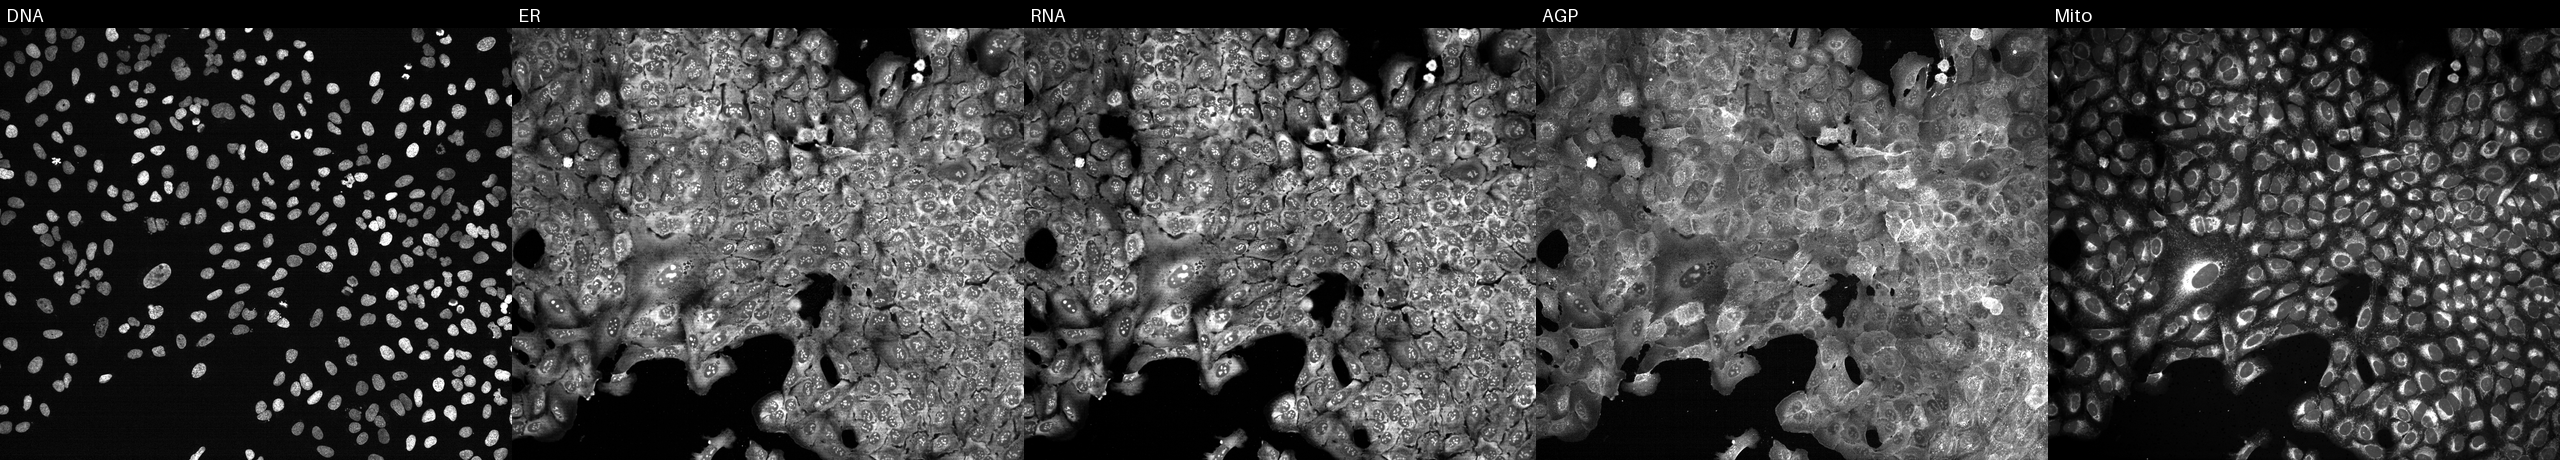
This image strip shows the five Cell Painting channels for a single field of U2OS cells following CRISPR knockout of HDC. Panels show, left to right, DNA (nuclei); ER (endoplasmic reticulum); RNA (nucleoli and cytoplasmic RNA); AGP (actin cytoskeleton, Golgi, and plasma membrane); Mito (mitochondria). Source 13, plate CP-CC9-R2-02, well E09.